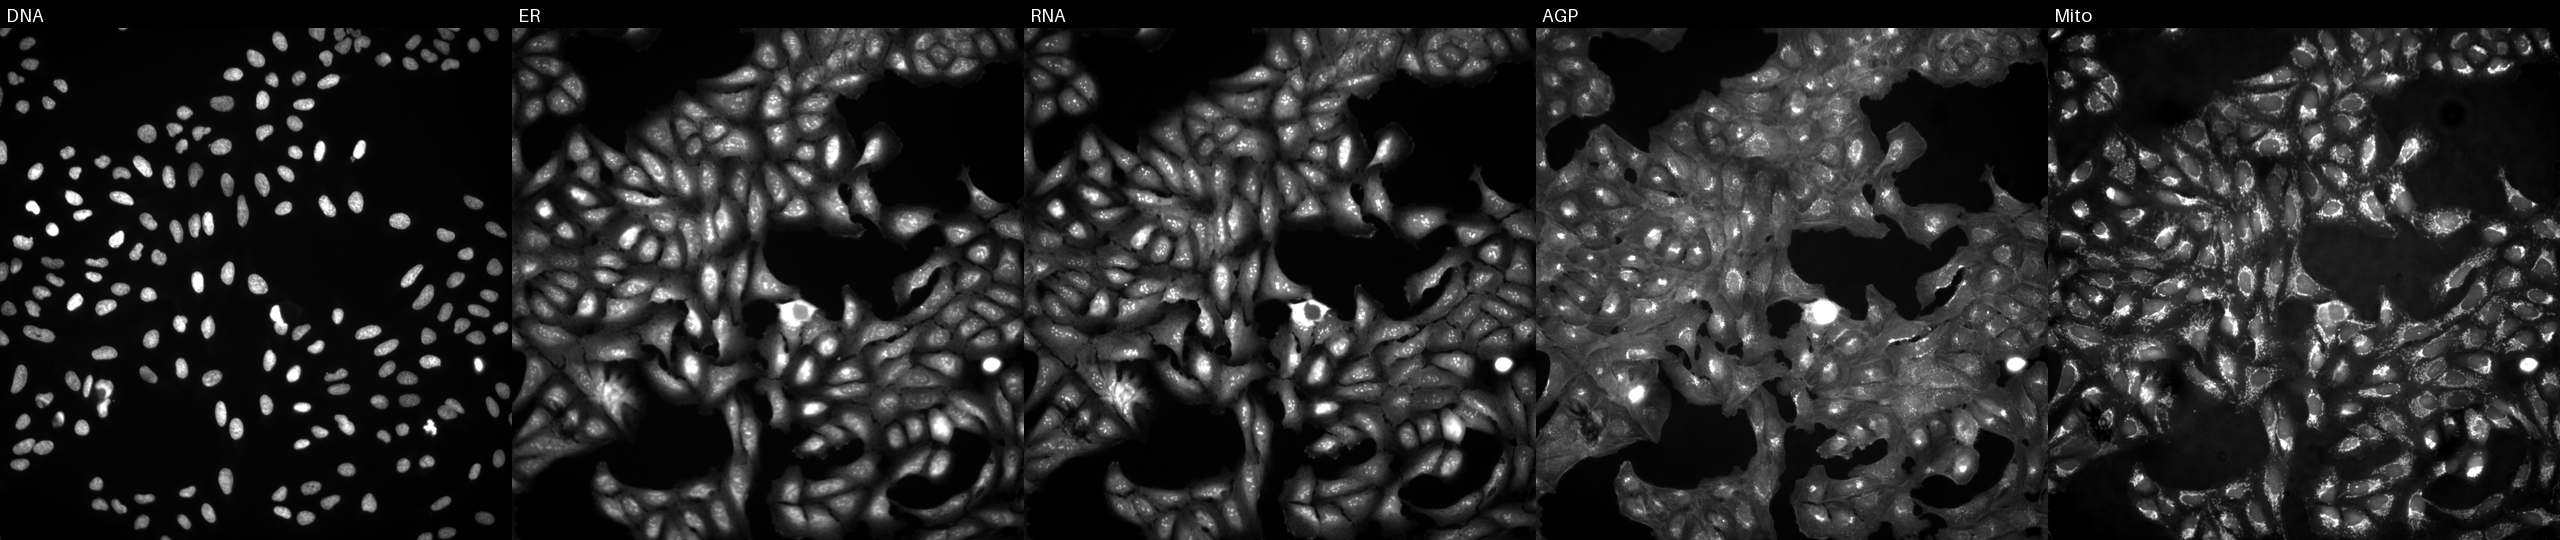
High-content fluorescence microscopy (Cell Painting). Cell line: U2OS. Perturbation: untreated (empty-well control). The five panels, left to right, show Hoechst 33342, concanavalin A, SYTO 14, phalloidin and WGA, MitoTracker.